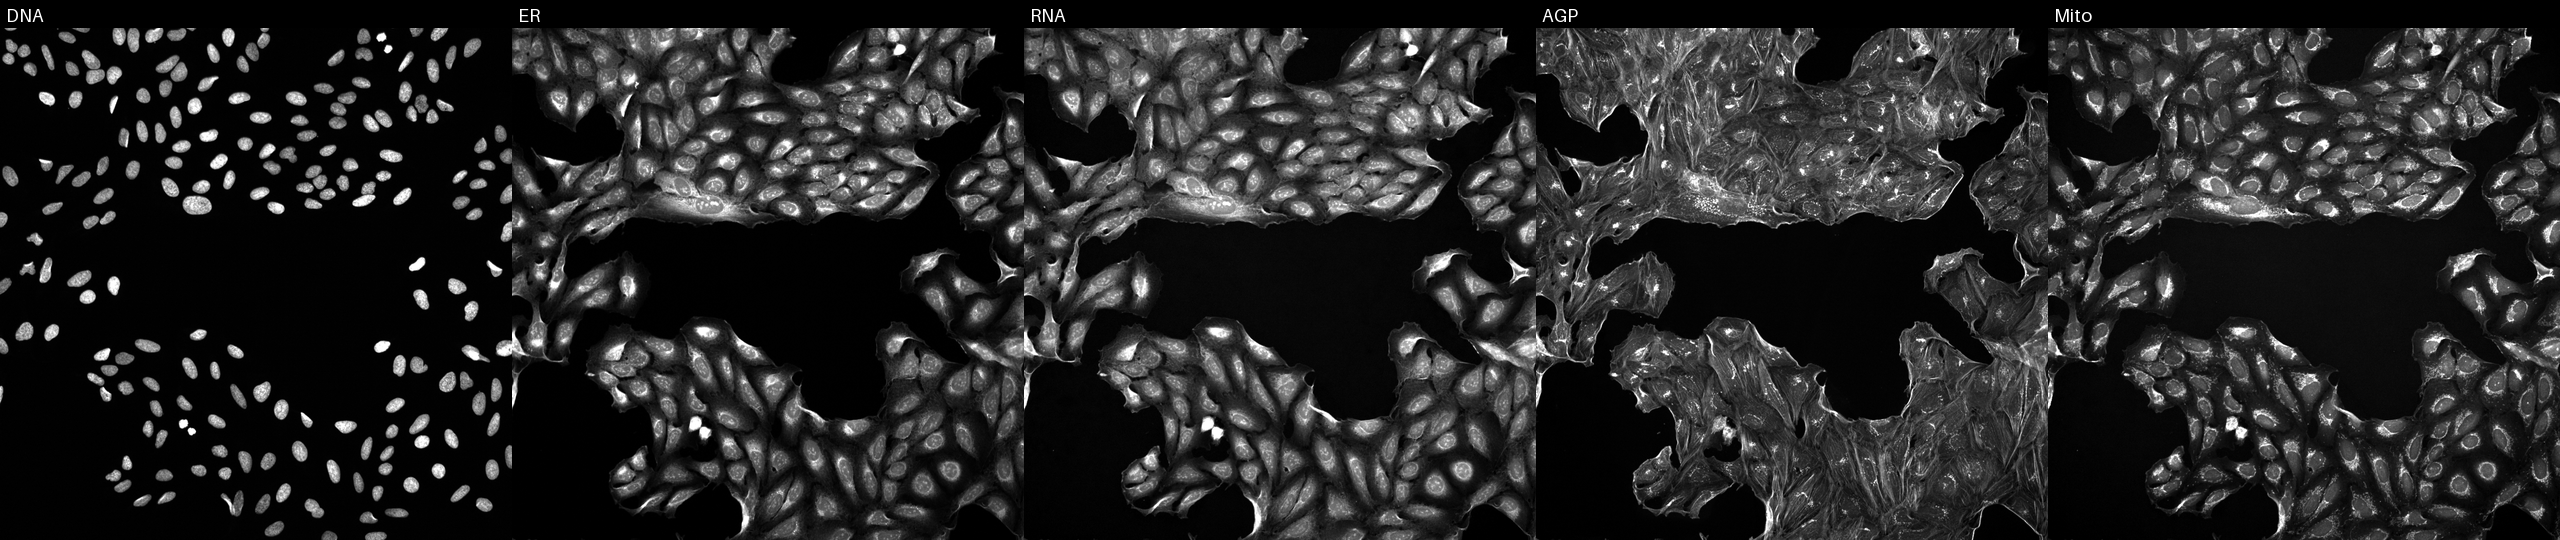
U2OS cells, Cell Painting assay, perturbed with a small-molecule compound (InChIKey KXDROGADUISDGY-UHFFFAOYSA-N) (JUMP id JCP2022_047559). Channels (left→right): Hoechst 33342, concanavalin A, SYTO 14, phalloidin and WGA, MitoTracker. Each panel is percentile-stretched 16-bit fluorescence.